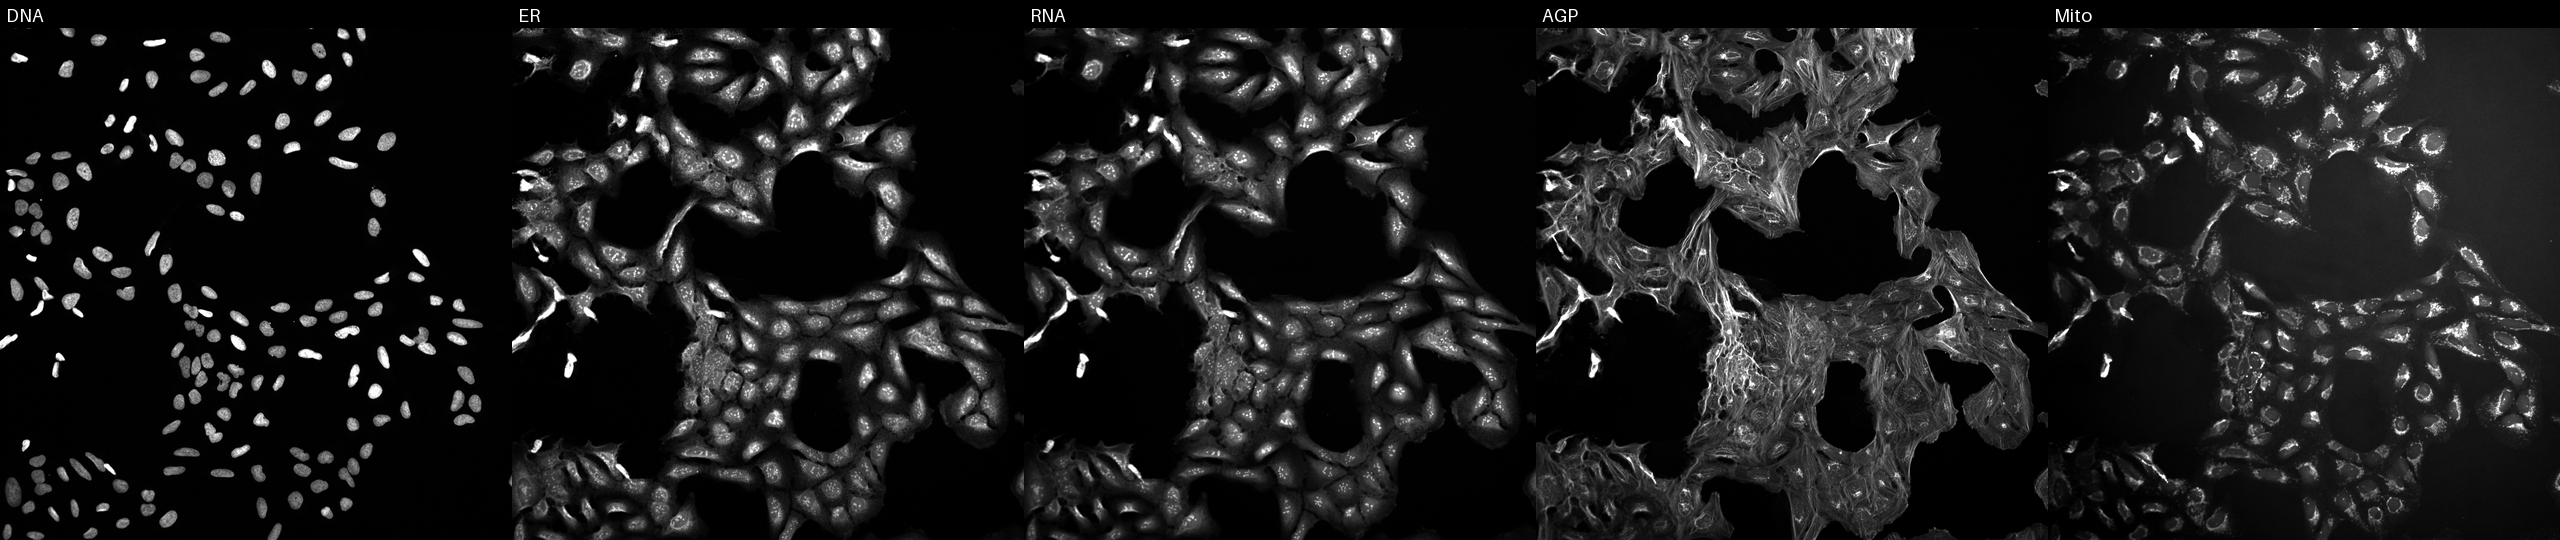
U2OS cells, Cell Painting assay, treated with DMSO vehicle only (negative control) (JUMP id JCP2022_033924). From left to right: DNA, ER, RNA, AGP, and Mito. Each panel is percentile-stretched 16-bit fluorescence.